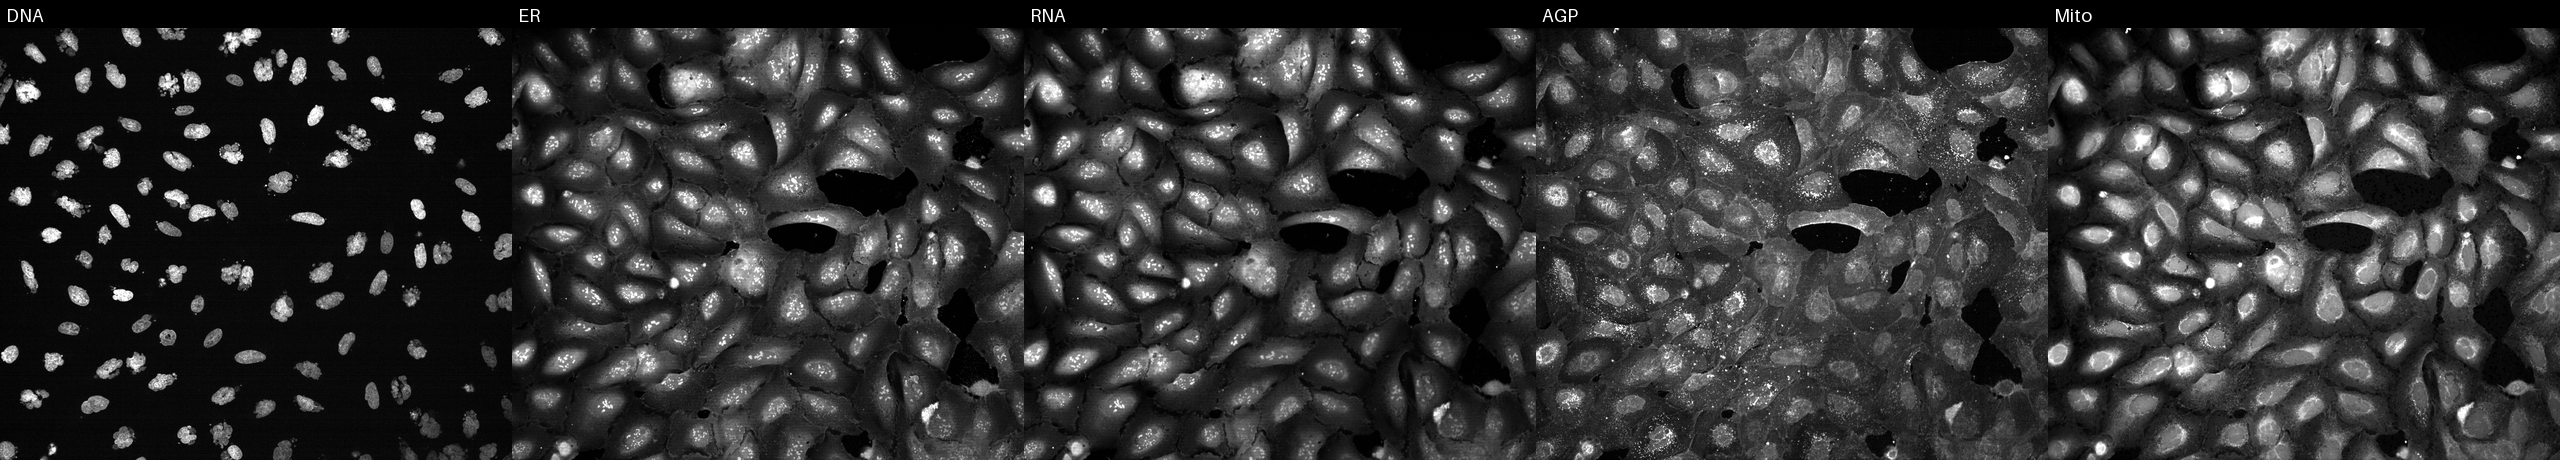
U2OS cells, Cell Painting assay, treated with AMG900 (positive-control compound) (JUMP id JCP2022_037716). Panels show, left to right, Hoechst 33342, concanavalin A, SYTO 14, phalloidin and WGA, MitoTracker. Each panel is percentile-stretched 16-bit fluorescence. Source 13, plate CP-CC9-R1-02, well N24.